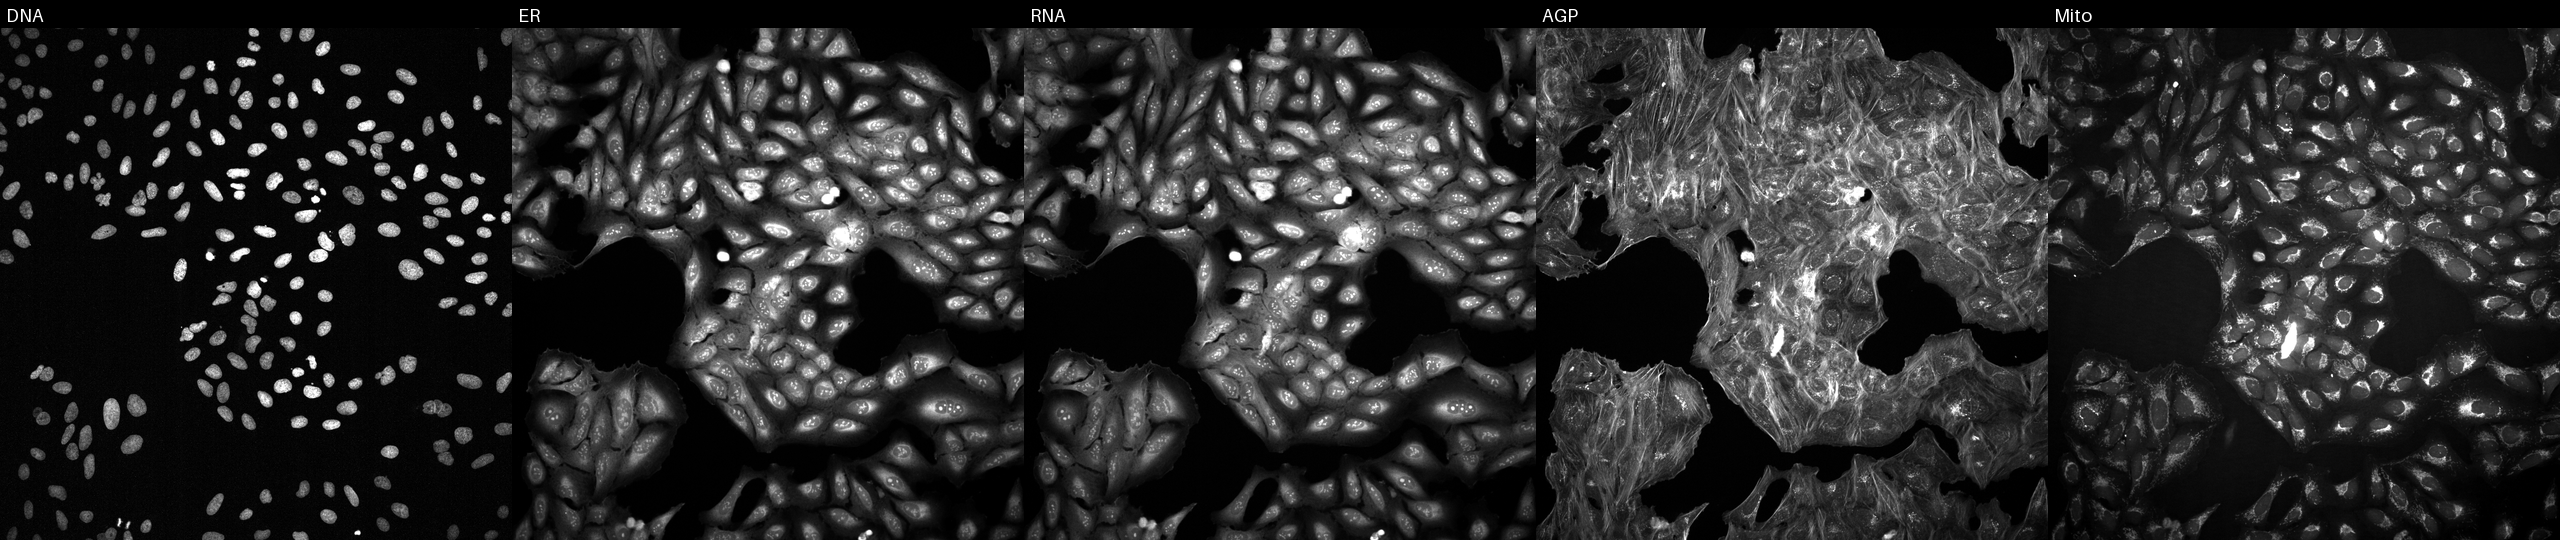
JUMP Cell Painting — TARGET2 plate. U2OS cells exposed to DMSO alone as a negative control (JUMP id JCP2022_033924). Panels show, left to right, Hoechst 33342, concanavalin A, SYTO 14, phalloidin and WGA, MitoTracker.